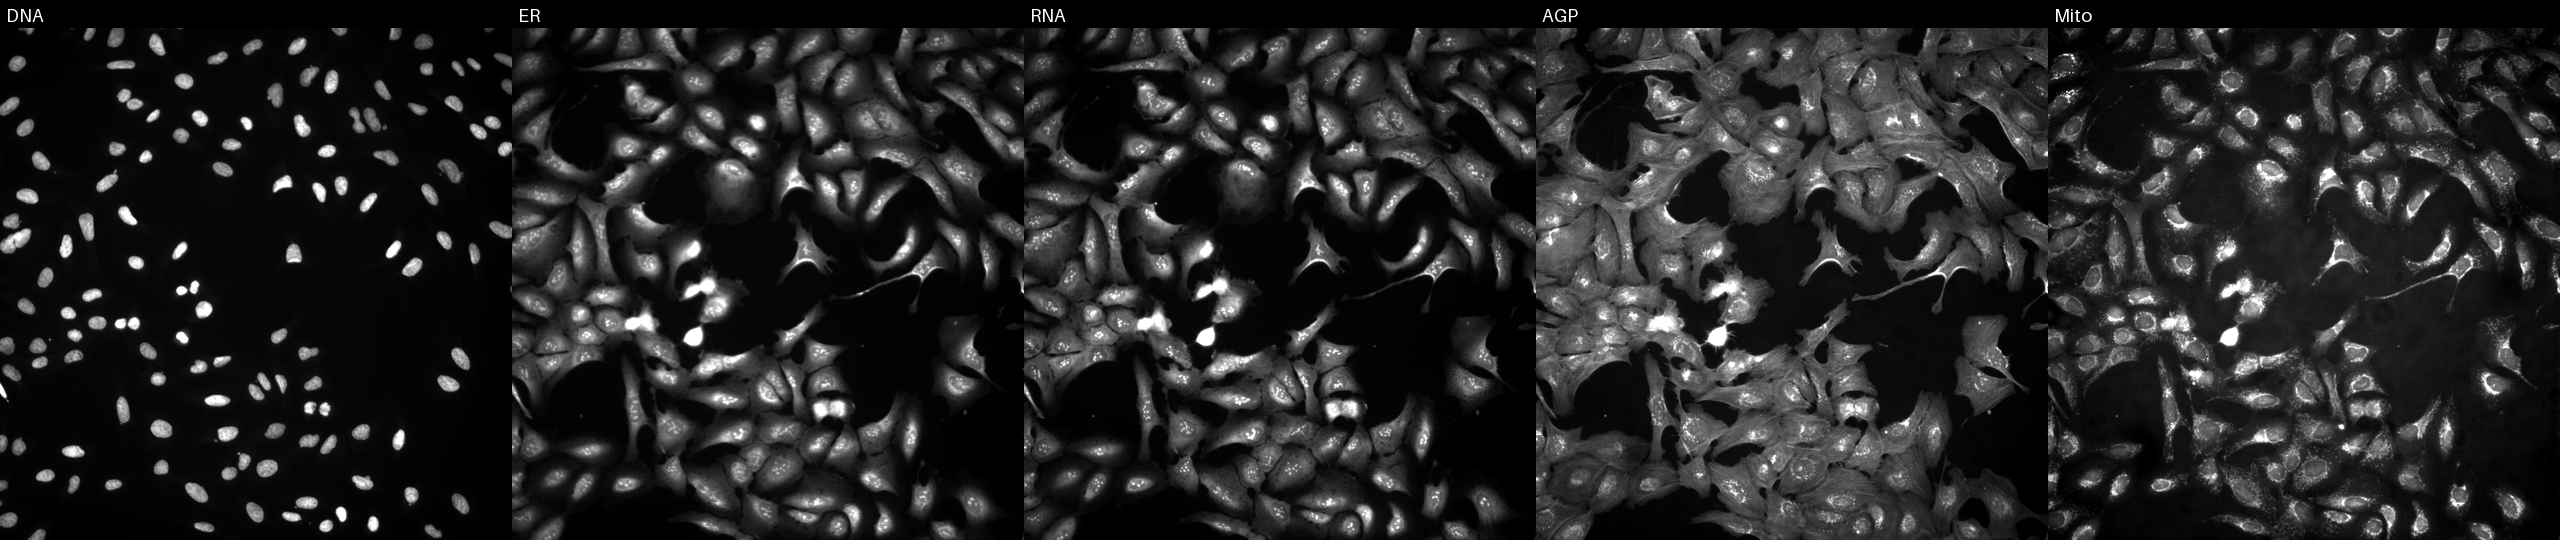
From left to right: DNA (nuclei); ER (endoplasmic reticulum); RNA (nucleoli and cytoplasmic RNA); AGP (actin cytoskeleton, Golgi, and plasma membrane); Mito (mitochondria). U2OS osteosarcoma cells overexpressing SSR3 via ORF transduction (JUMP id JCP2022_901490). Cell Painting assay, JUMP-CP dataset.